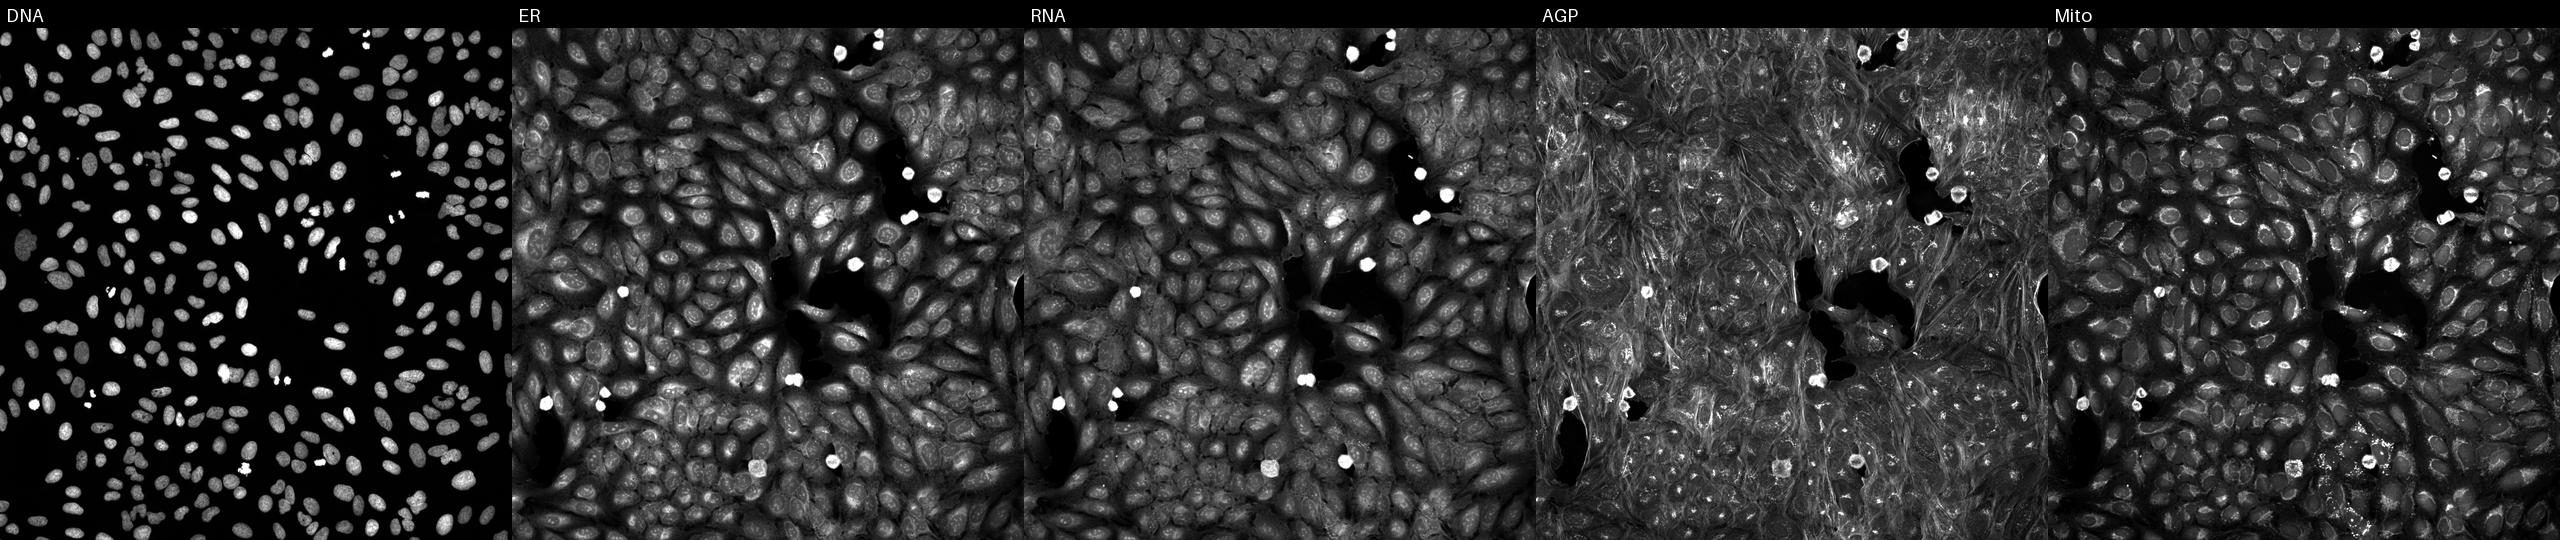
High-content fluorescence microscopy (Cell Painting). Cell line: U2OS. Perturbation: exposed to DMSO alone as a negative control (JUMP id JCP2022_033924). Channels (left→right): Hoechst 33342, concanavalin A, SYTO 14, phalloidin and WGA, MitoTracker.